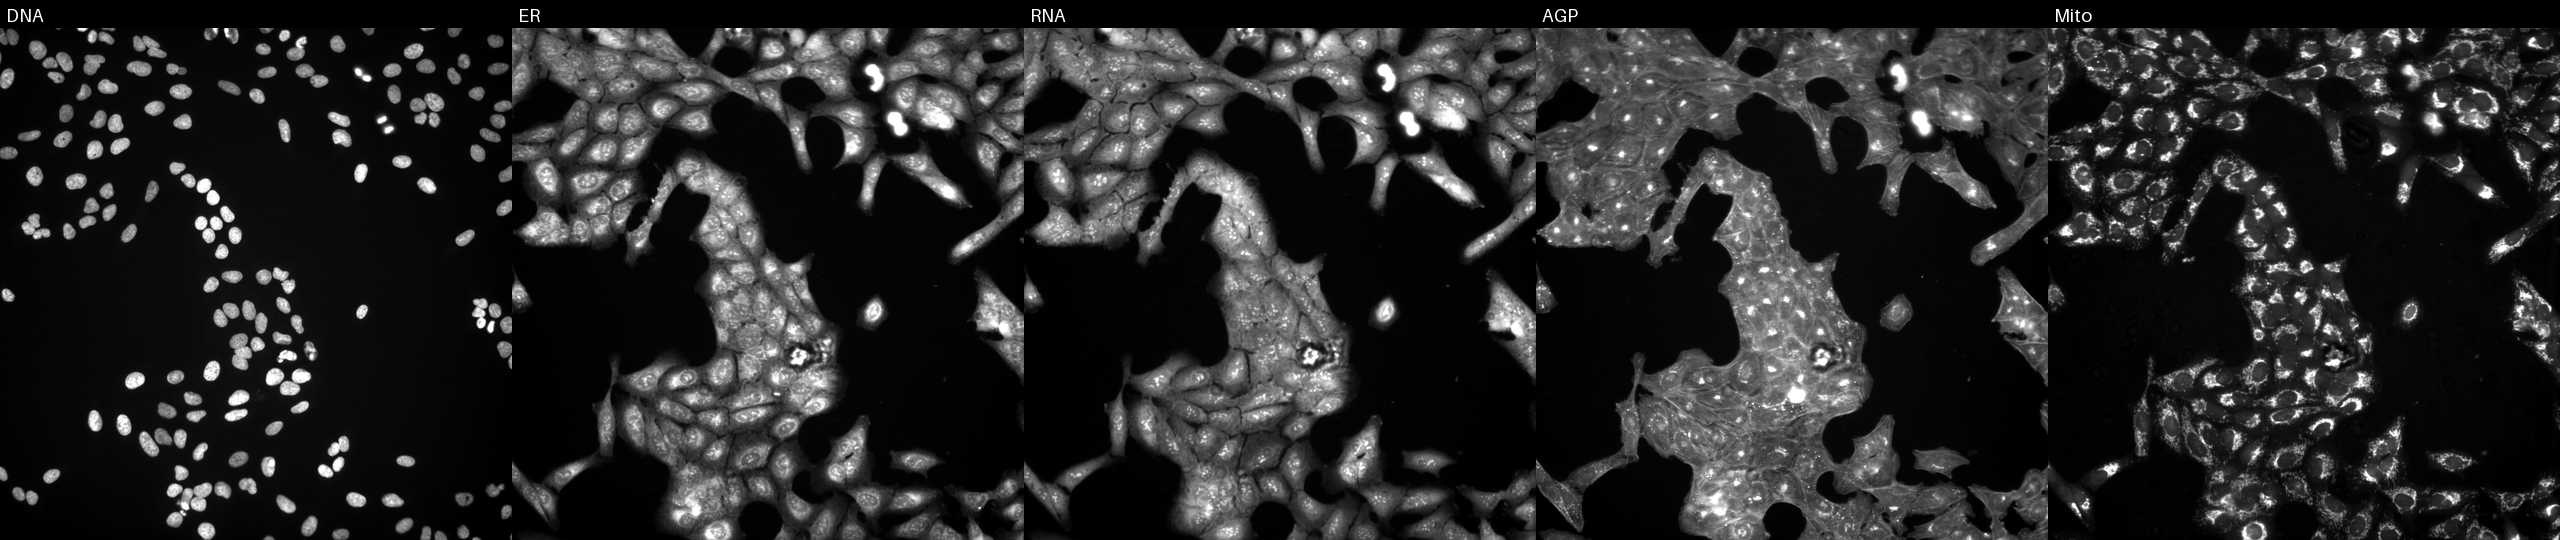
Five-channel Cell Painting image of U2OS cells exposed to a small-molecule compound (InChIKey ZJMDTBBCNMGFMS-UHFFFAOYSA-N) [SMILES: CN1CCN(c2ccc(C=C(C#N)c3ccccc3Br)cc2)CC1] (JUMP id JCP2022_113710). The five panels, left to right, show Hoechst 33342, concanavalin A, SYTO 14, phalloidin and WGA, MitoTracker. Source 3, plate JCPQC051, well C18.